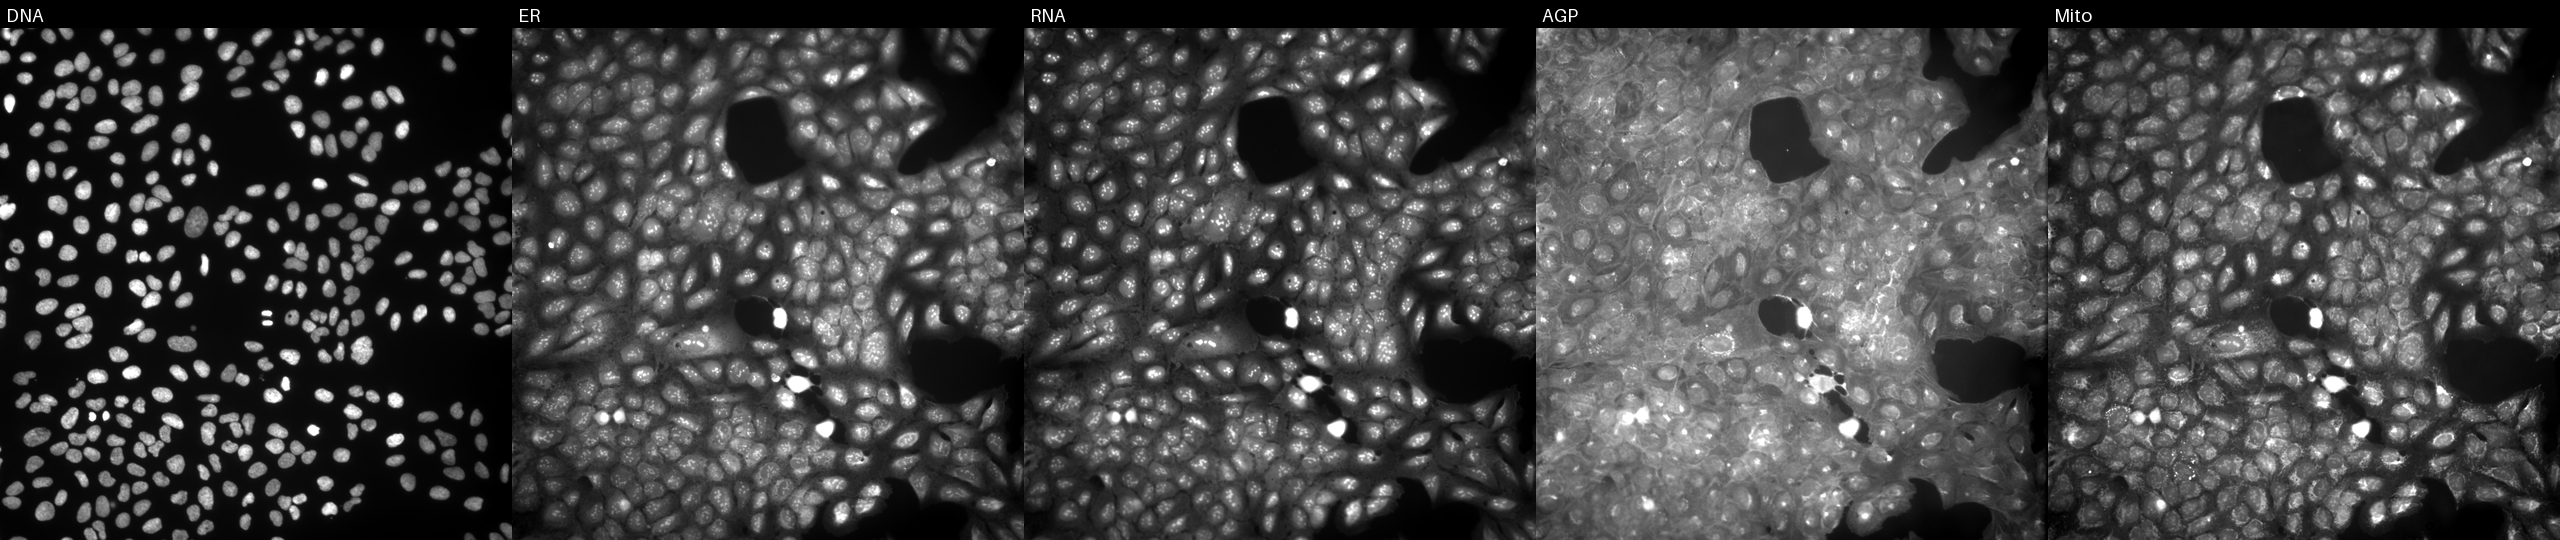
High-content fluorescence microscopy (Cell Painting). Cell line: U2OS. Perturbation: perturbed with a small-molecule compound (JUMP id JCP2022_079181). The five panels, left to right, show DNA (nuclei); ER (endoplasmic reticulum); RNA (nucleoli and cytoplasmic RNA); AGP (actin cytoskeleton, Golgi, and plasma membrane); Mito (mitochondria).